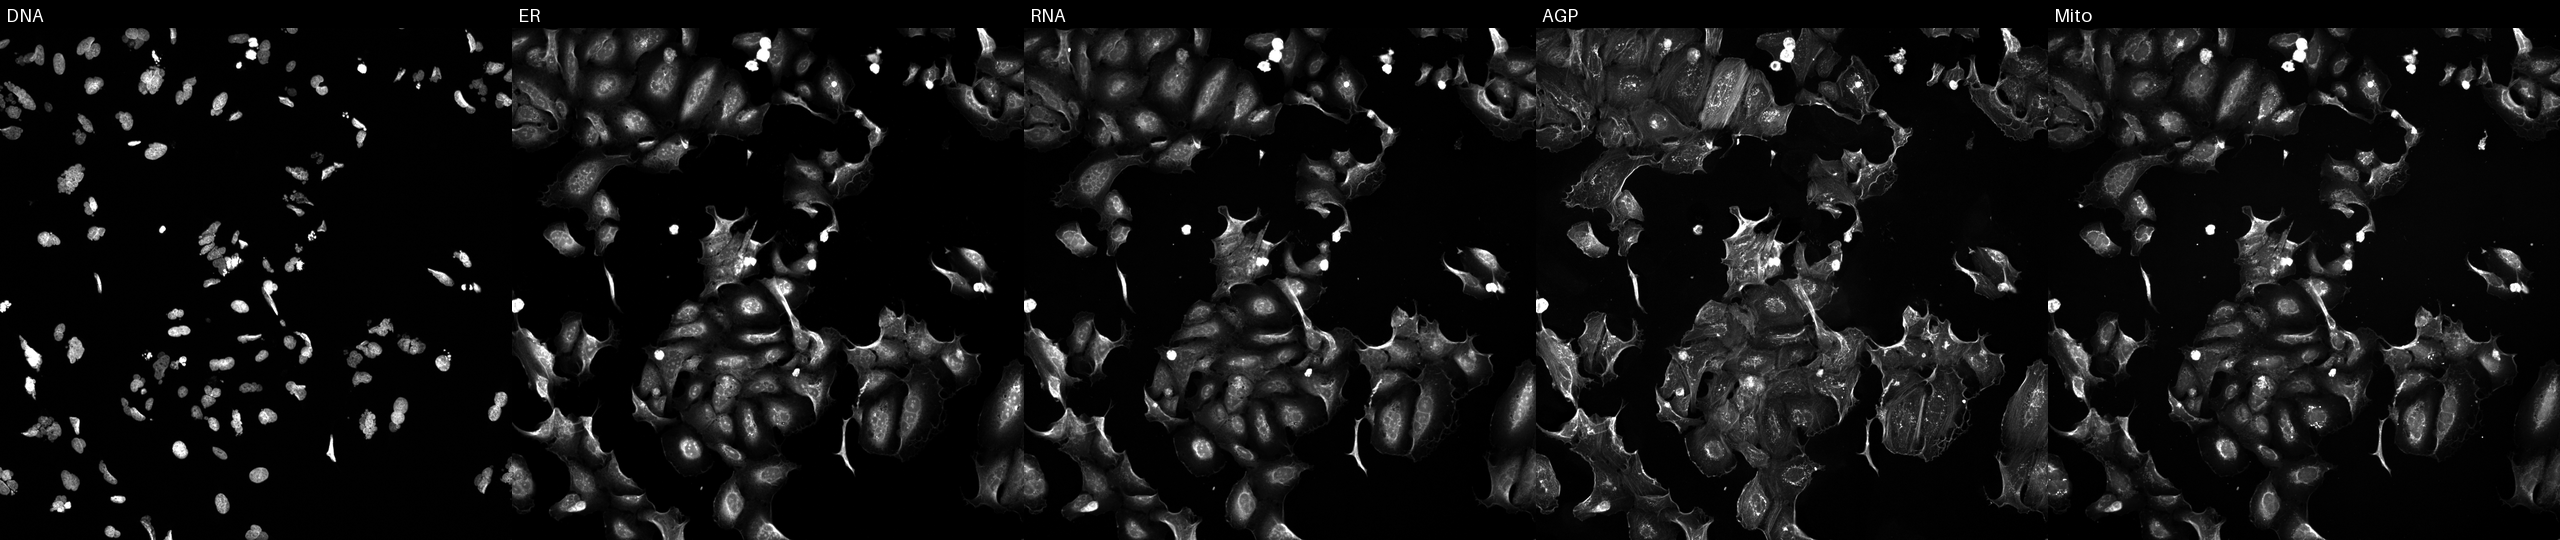
JUMP Cell Painting — COMPOUND plate. U2OS cells perturbed with a small-molecule compound (InChIKey NKXJAEIESOPODH-UHFFFAOYSA-N). Panels show, left to right, DNA, ER, RNA, AGP, and Mito.